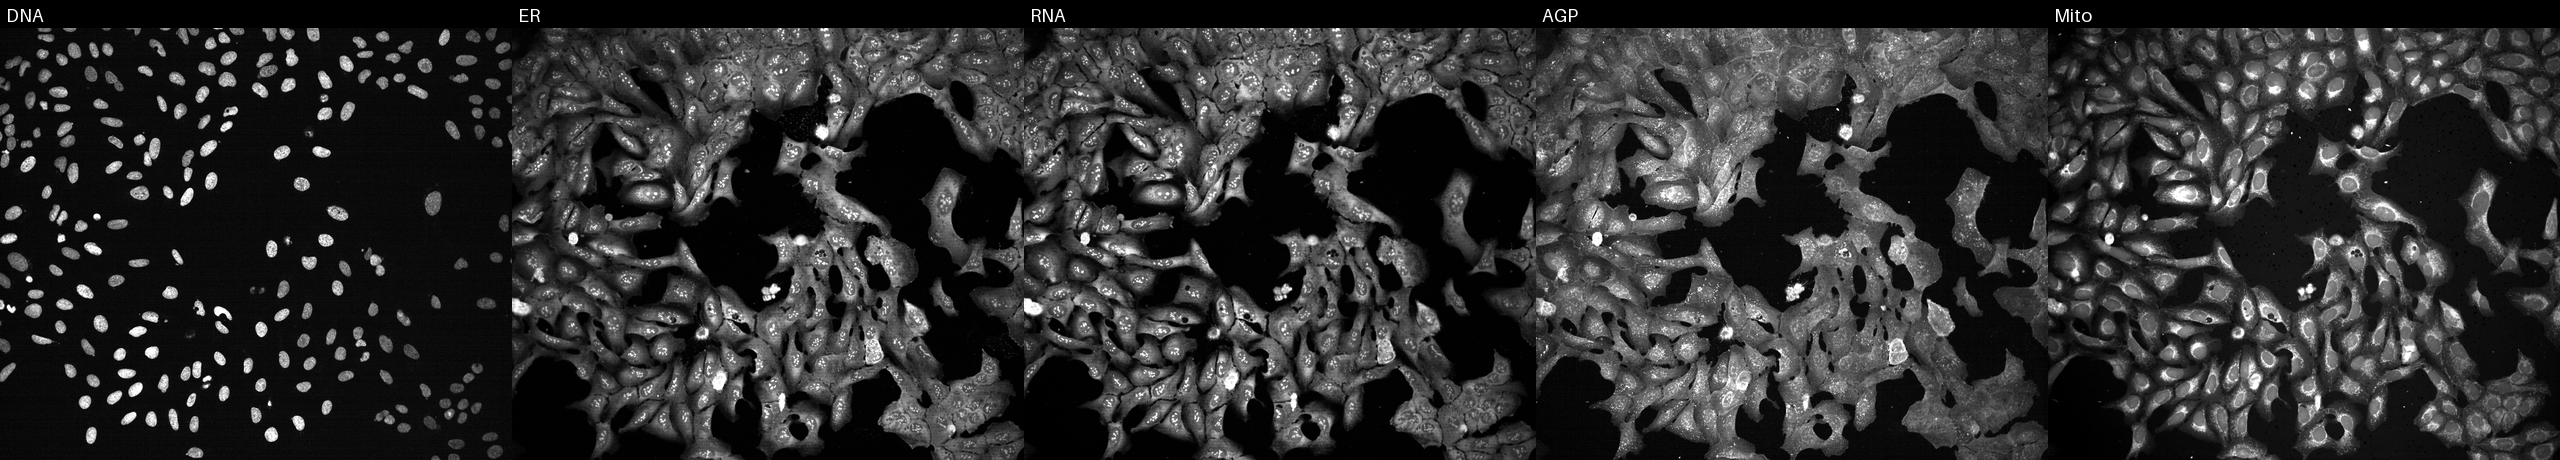
The five panels, left to right, show DNA, ER, RNA, AGP, and Mito. U2OS osteosarcoma cells following CRISPR knockout of BAX. Cell Painting assay, JUMP-CP dataset.